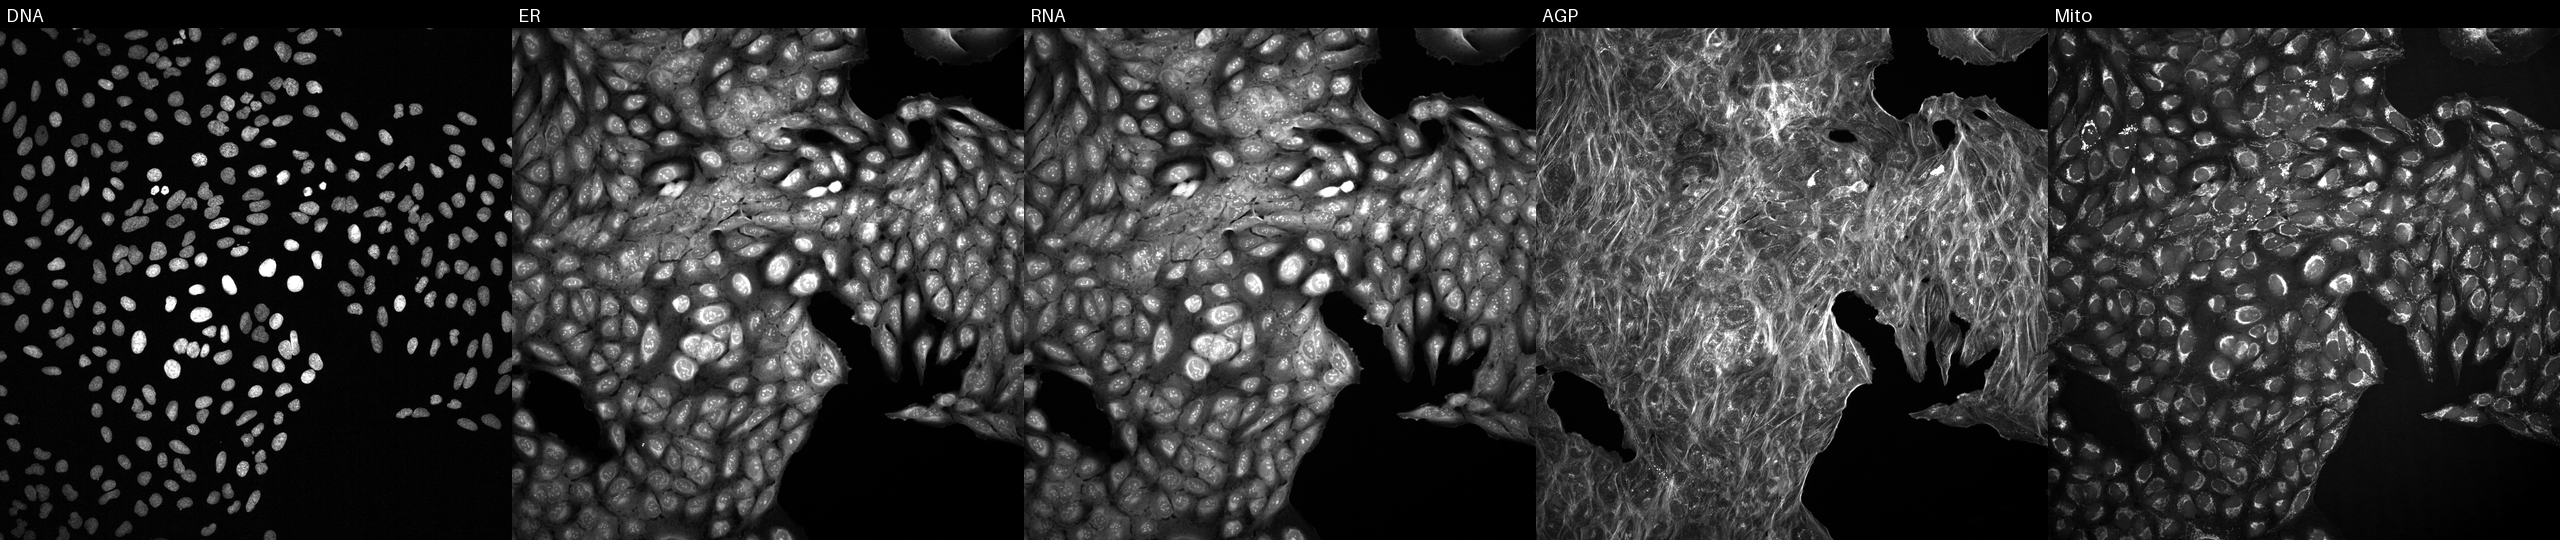
High-content fluorescence microscopy (Cell Painting). Cell line: U2OS. Perturbation: treated with a small-molecule compound (JUMP id JCP2022_082699). From left to right: Hoechst 33342, concanavalin A, SYTO 14, phalloidin and WGA, MitoTracker. Source 2, plate 1053601756, well M11.